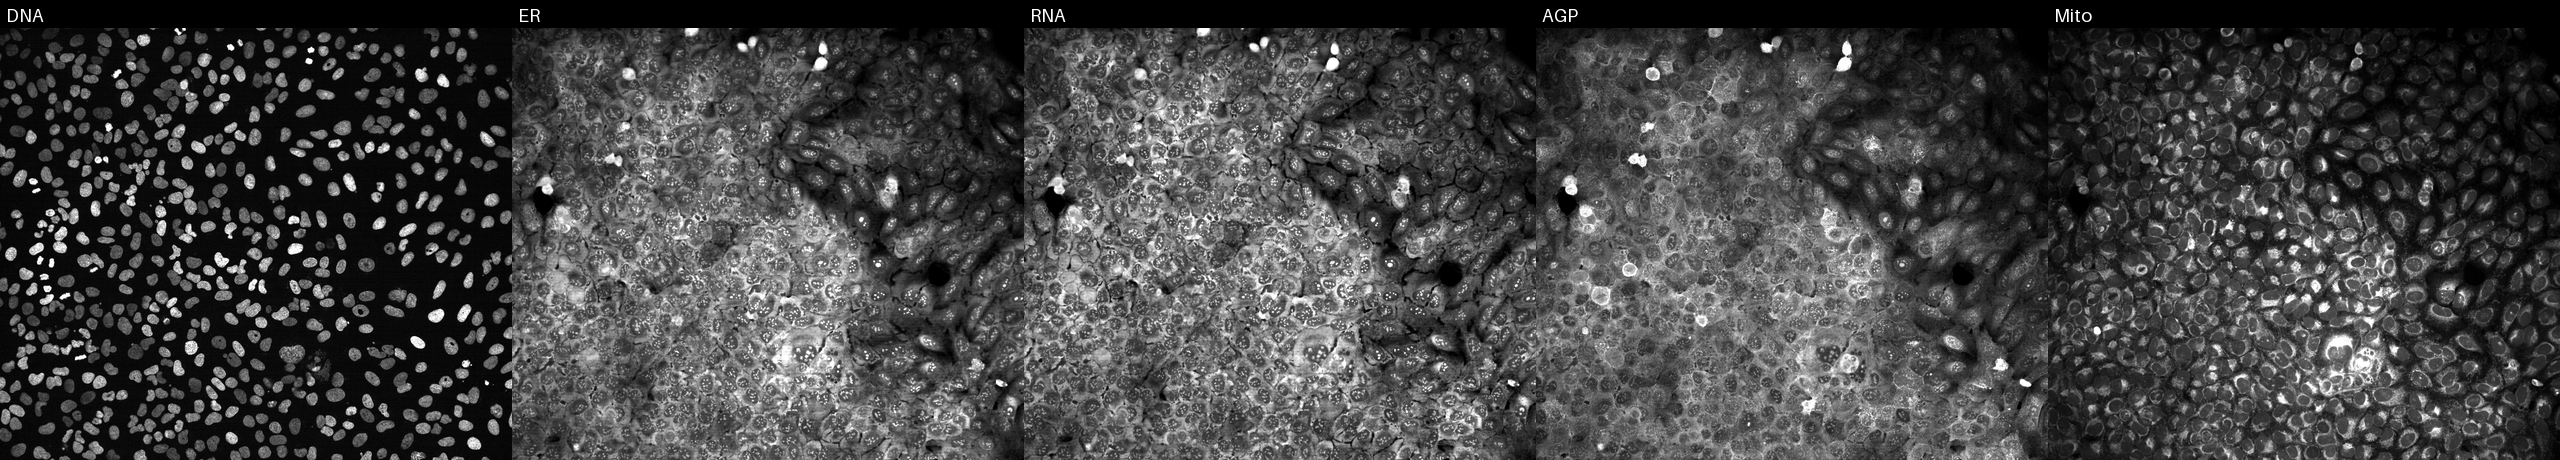
JUMP Cell Painting — CRISPR plate. U2OS cells following CRISPR knockout of OVGP1 (JUMP id JCP2022_804838). Channels (left→right): Hoechst 33342, concanavalin A, SYTO 14, phalloidin and WGA, MitoTracker.